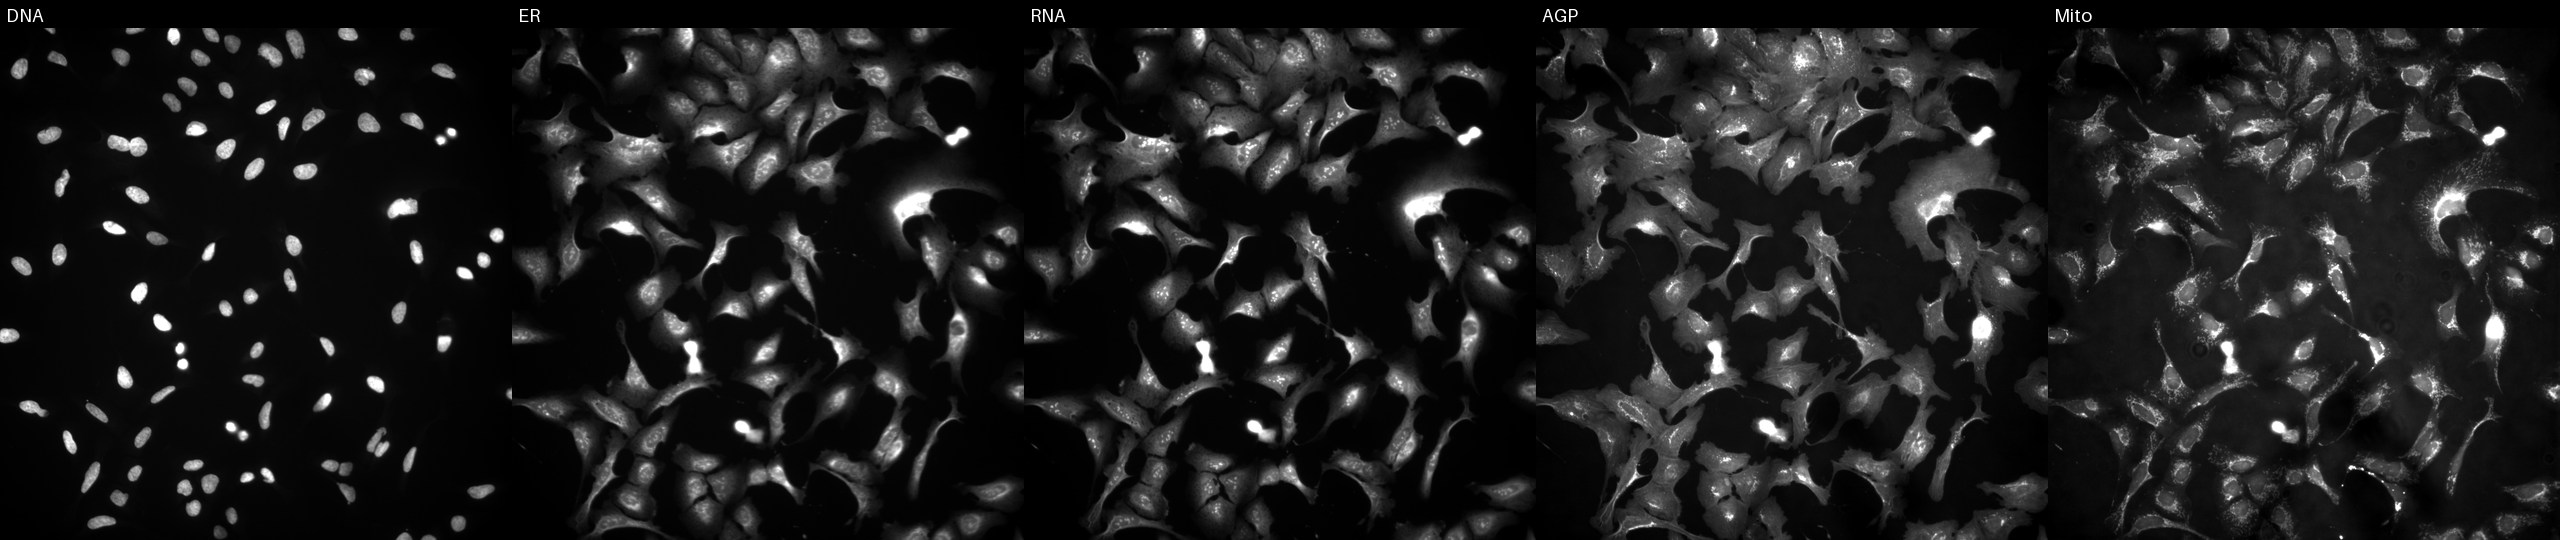
Panels show, left to right, DNA (nuclei); ER (endoplasmic reticulum); RNA (nucleoli and cytoplasmic RNA); AGP (actin cytoskeleton, Golgi, and plasma membrane); Mito (mitochondria). U2OS osteosarcoma cells overexpressing PTPN6 via ORF transduction. Cell Painting assay, JUMP-CP dataset.